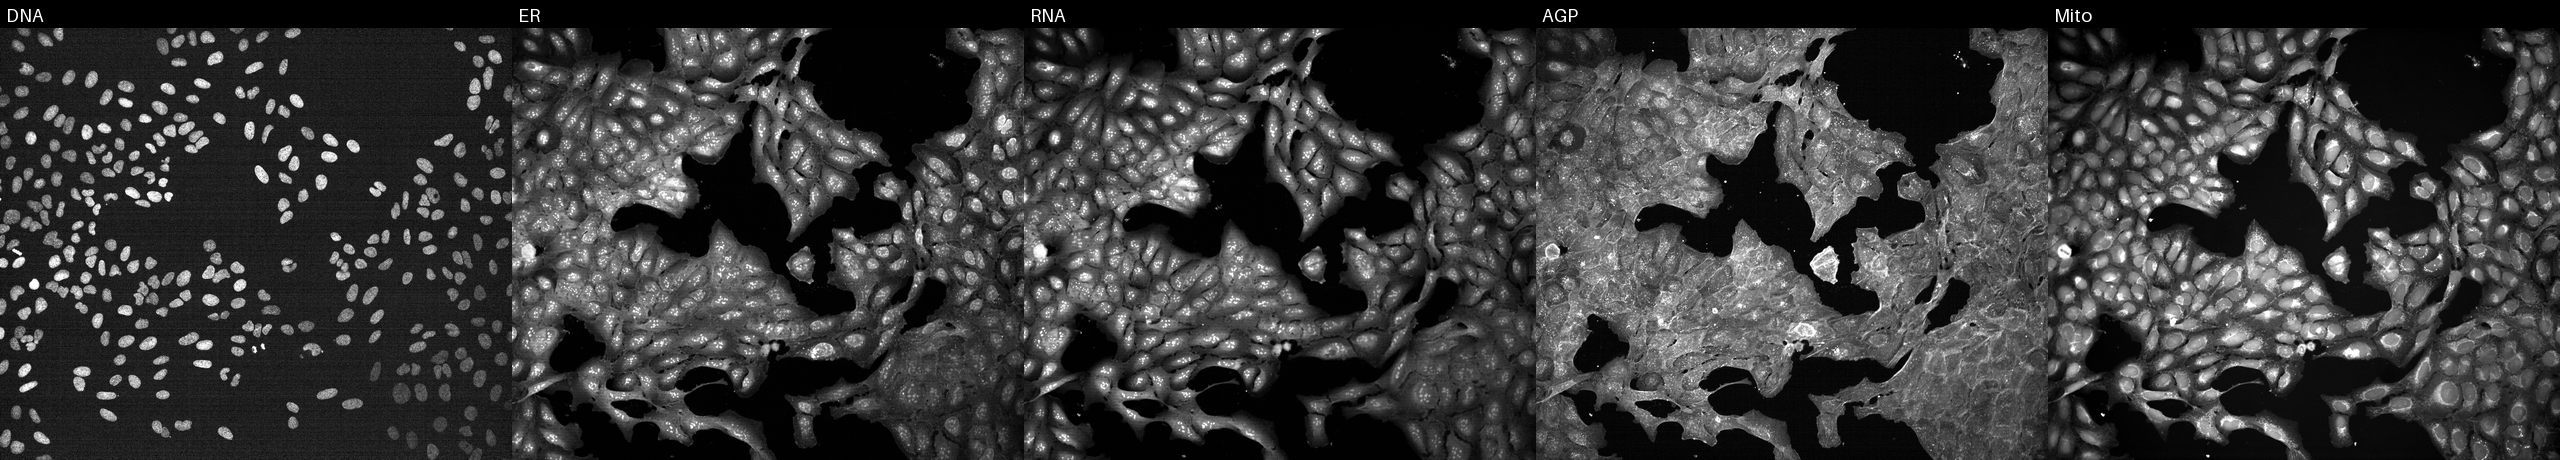
U2OS cells, Cell Painting assay, exposed to a small-molecule compound (InChIKey KJFMBFZCATUALV-UHFFFAOYSA-N) [SMILES: O=C1OC(c2ccc(O)cc2)(c2ccc(O)cc2)c2ccccc21]. The five panels, left to right, show DNA (nuclei); ER (endoplasmic reticulum); RNA (nucleoli and cytoplasmic RNA); AGP (actin cytoskeleton, Golgi, and plasma membrane); Mito (mitochondria). Each panel is percentile-stretched 16-bit fluorescence. Source 7, plate CP1-SC1-25, well O16.